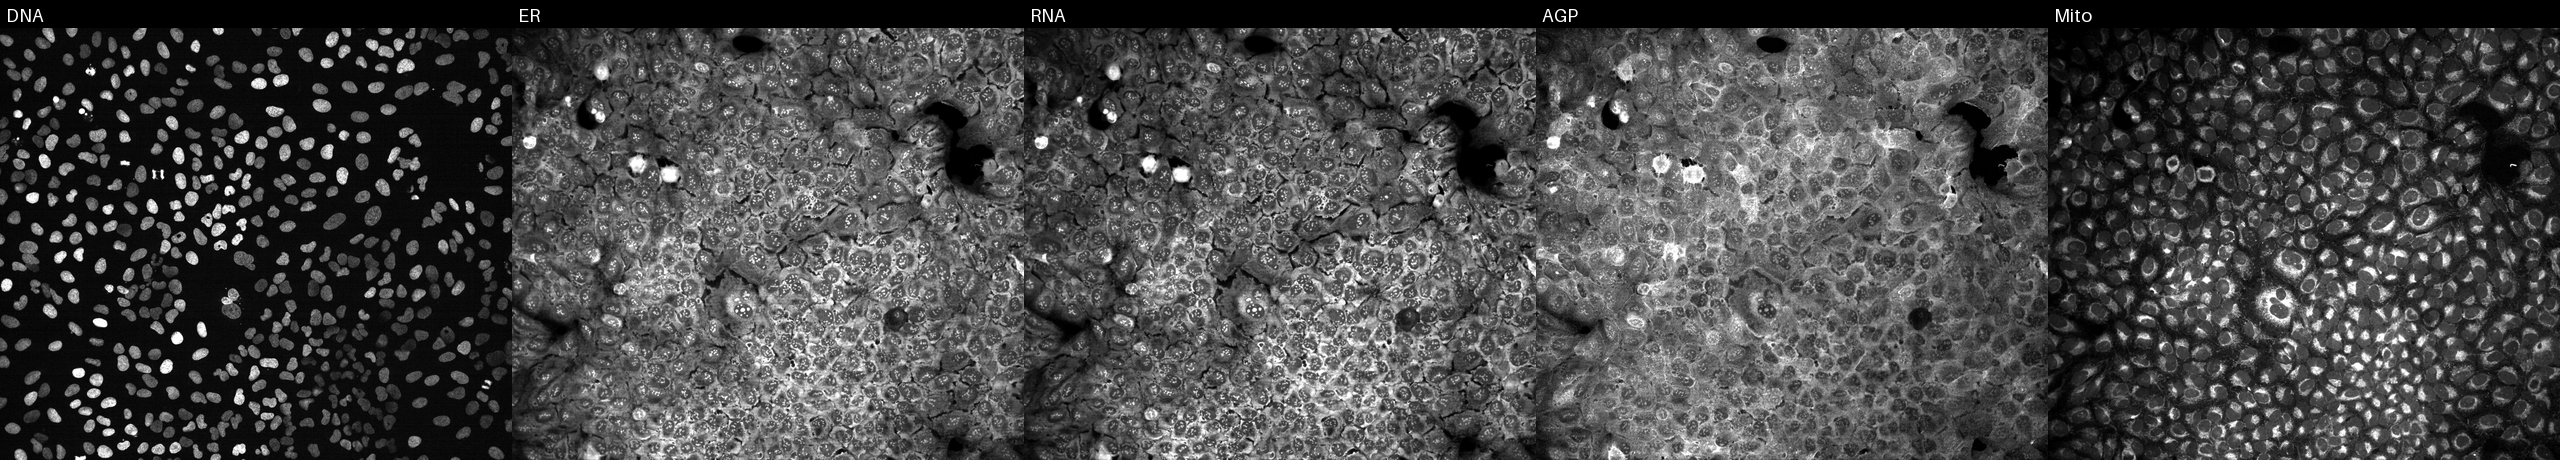
Channels (left→right): Hoechst 33342, concanavalin A, SYTO 14, phalloidin and WGA, MitoTracker. U2OS osteosarcoma cells with no CRISPR guide (negative control). Cell Painting assay, JUMP-CP dataset.